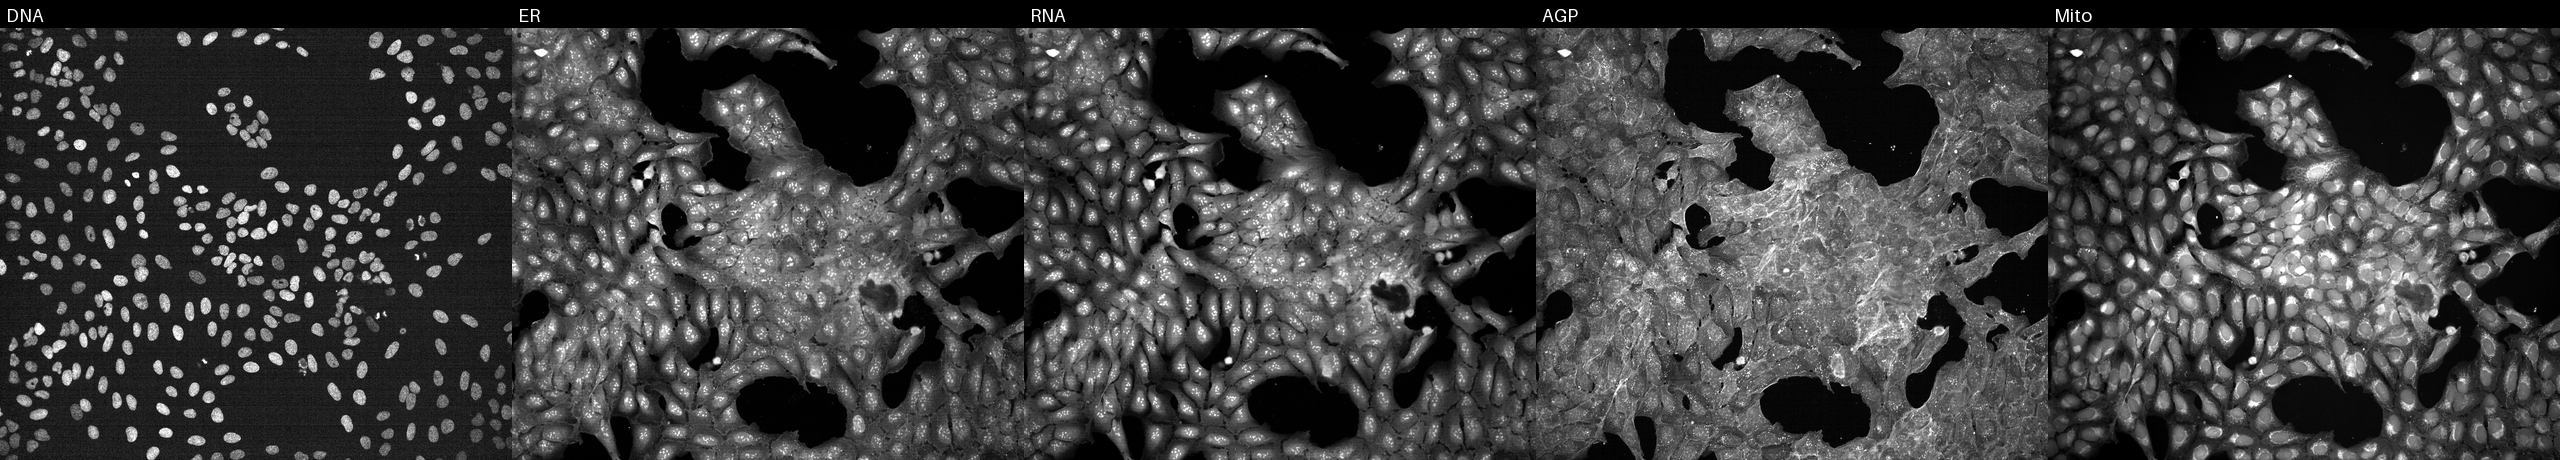
U2OS cells, Cell Painting assay, treated with DMSO vehicle only (negative control). From left to right: DNA (nuclei); ER (endoplasmic reticulum); RNA (nucleoli and cytoplasmic RNA); AGP (actin cytoskeleton, Golgi, and plasma membrane); Mito (mitochondria). Each panel is percentile-stretched 16-bit fluorescence.